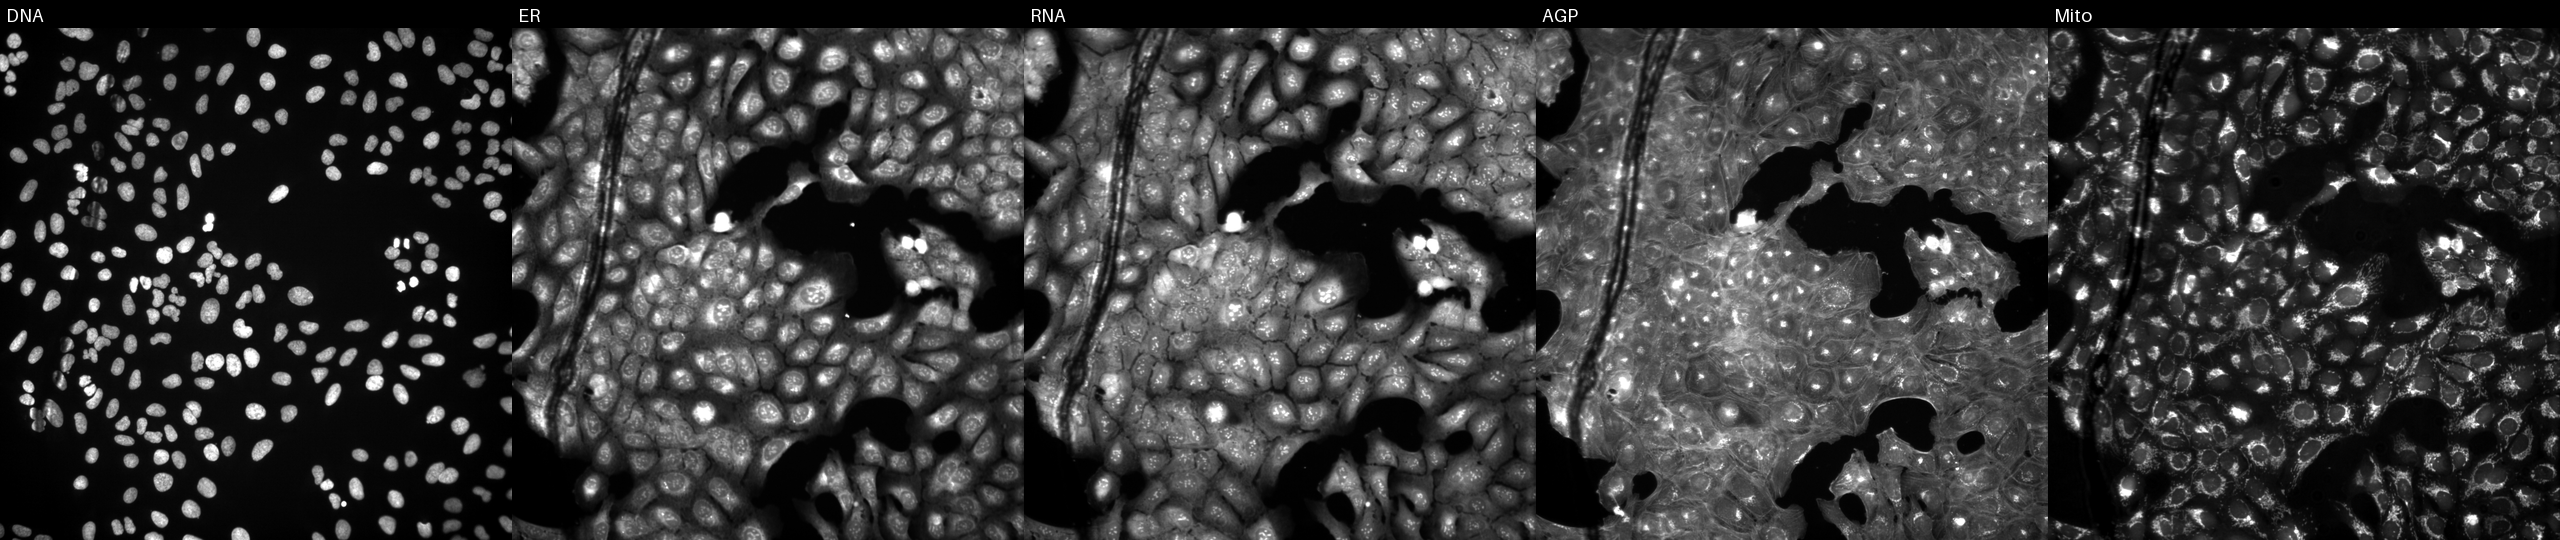
JUMP Cell Painting — TARGET2 plate. U2OS cells perturbed with a small-molecule compound (InChIKey NEMHKCNXXRQYRF-UHFFFAOYSA-N). From left to right: DNA (nuclei); ER (endoplasmic reticulum); RNA (nucleoli and cytoplasmic RNA); AGP (actin cytoskeleton, Golgi, and plasma membrane); Mito (mitochondria).